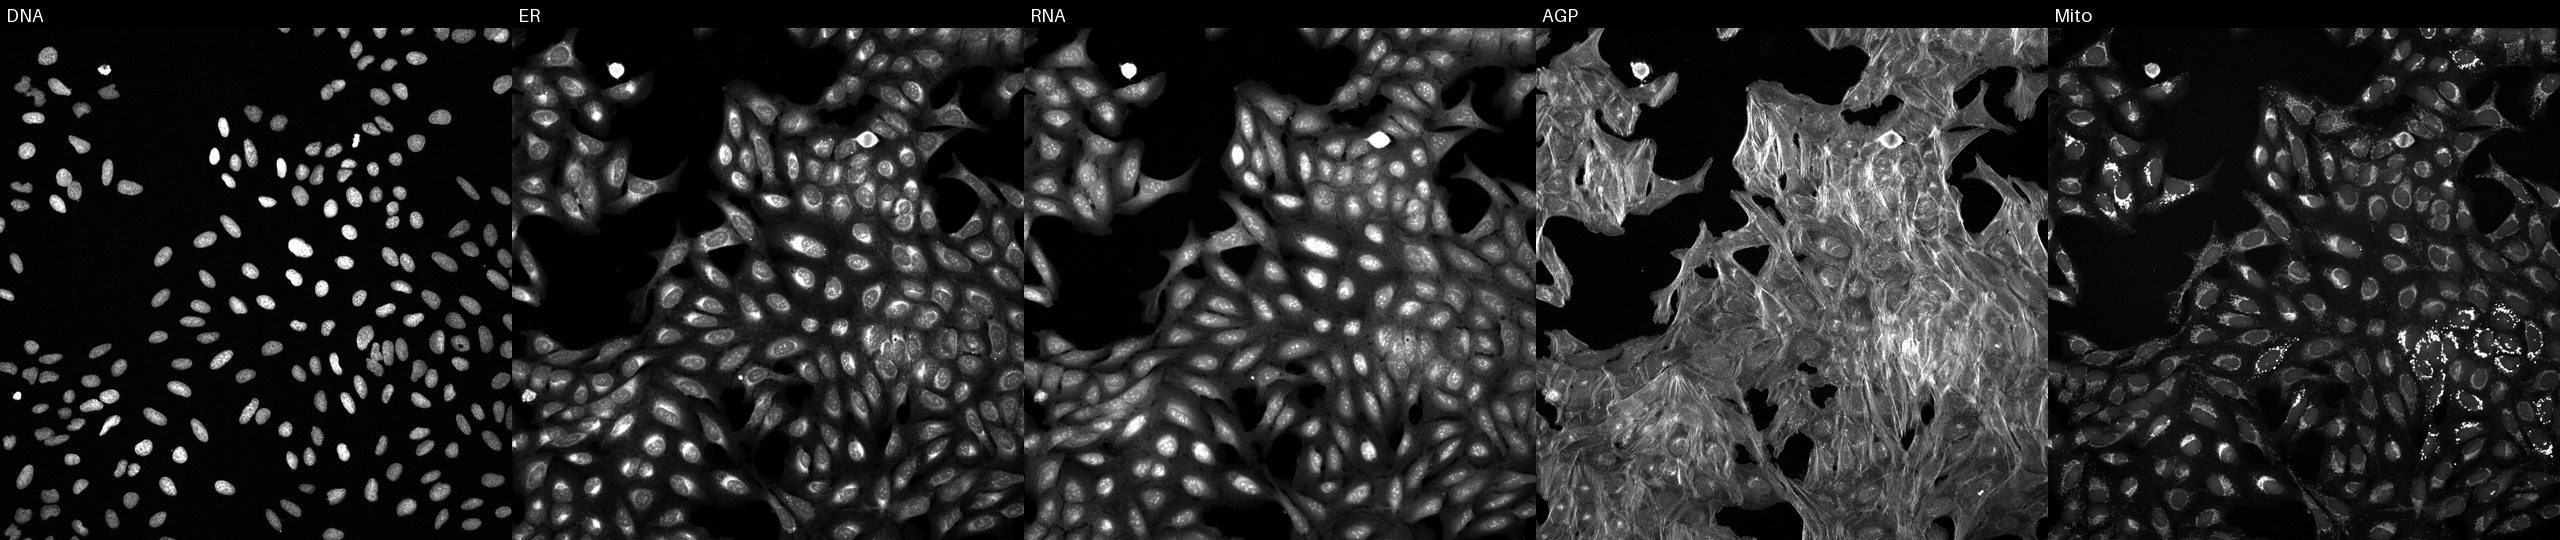
Five-channel Cell Painting image of U2OS cells treated with quinidine (positive-control compound) (JUMP id JCP2022_050797). From left to right: DNA, ER, RNA, AGP, and Mito.